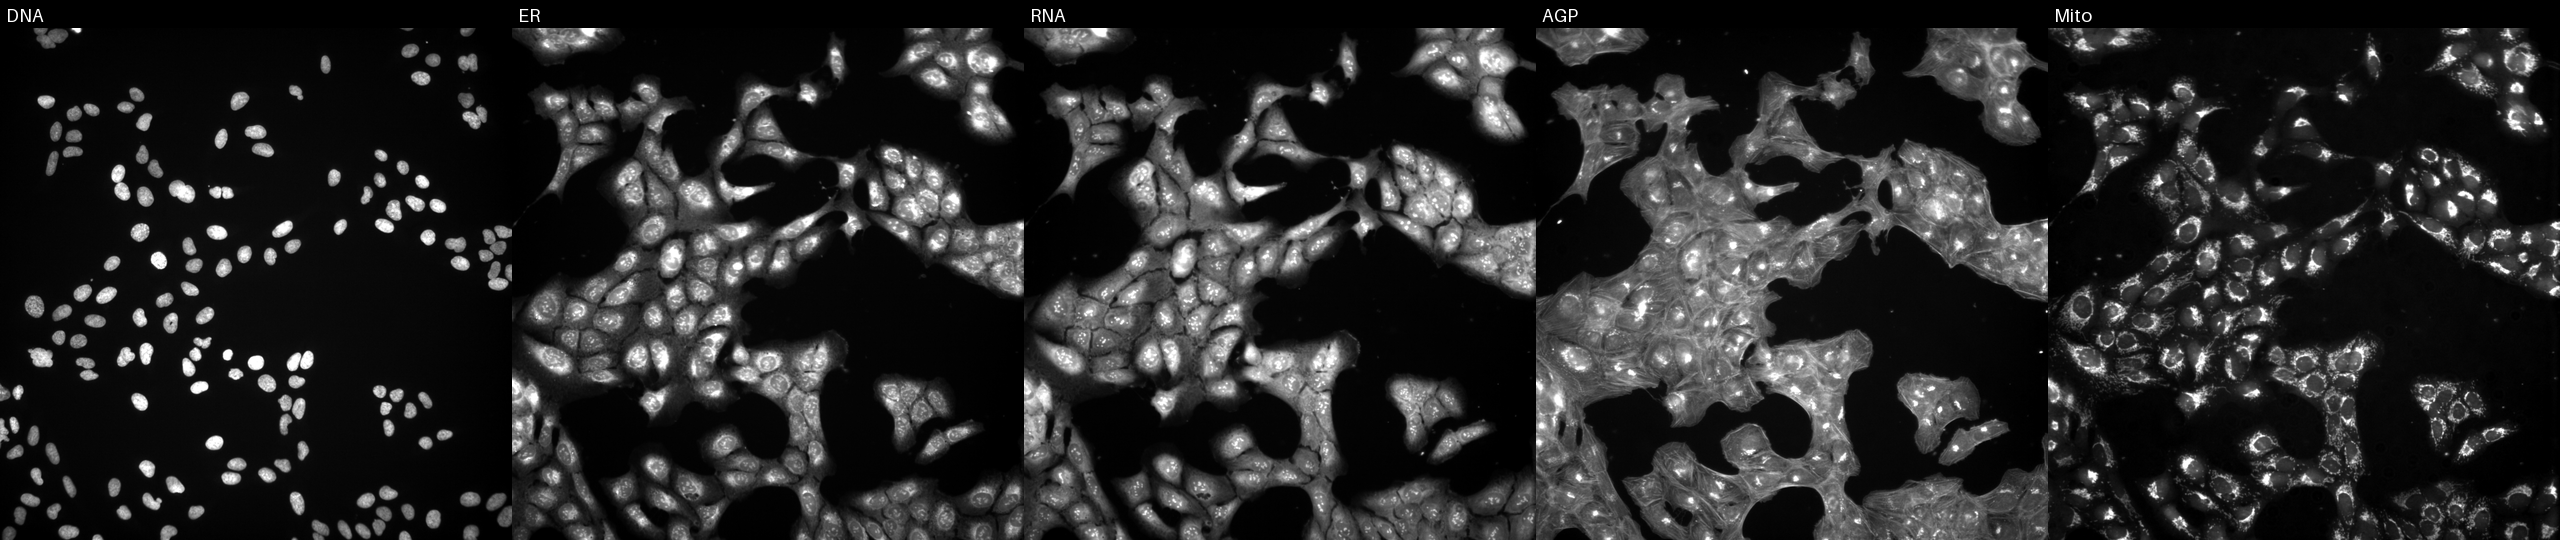
Five-channel Cell Painting image of U2OS cells perturbed with a small-molecule compound (InChIKey QQKKPIJQYHNQHF-UHFFFAOYSA-N) (JUMP id JCP2022_075208). Panels show, left to right, DNA, ER, RNA, AGP, and Mito.